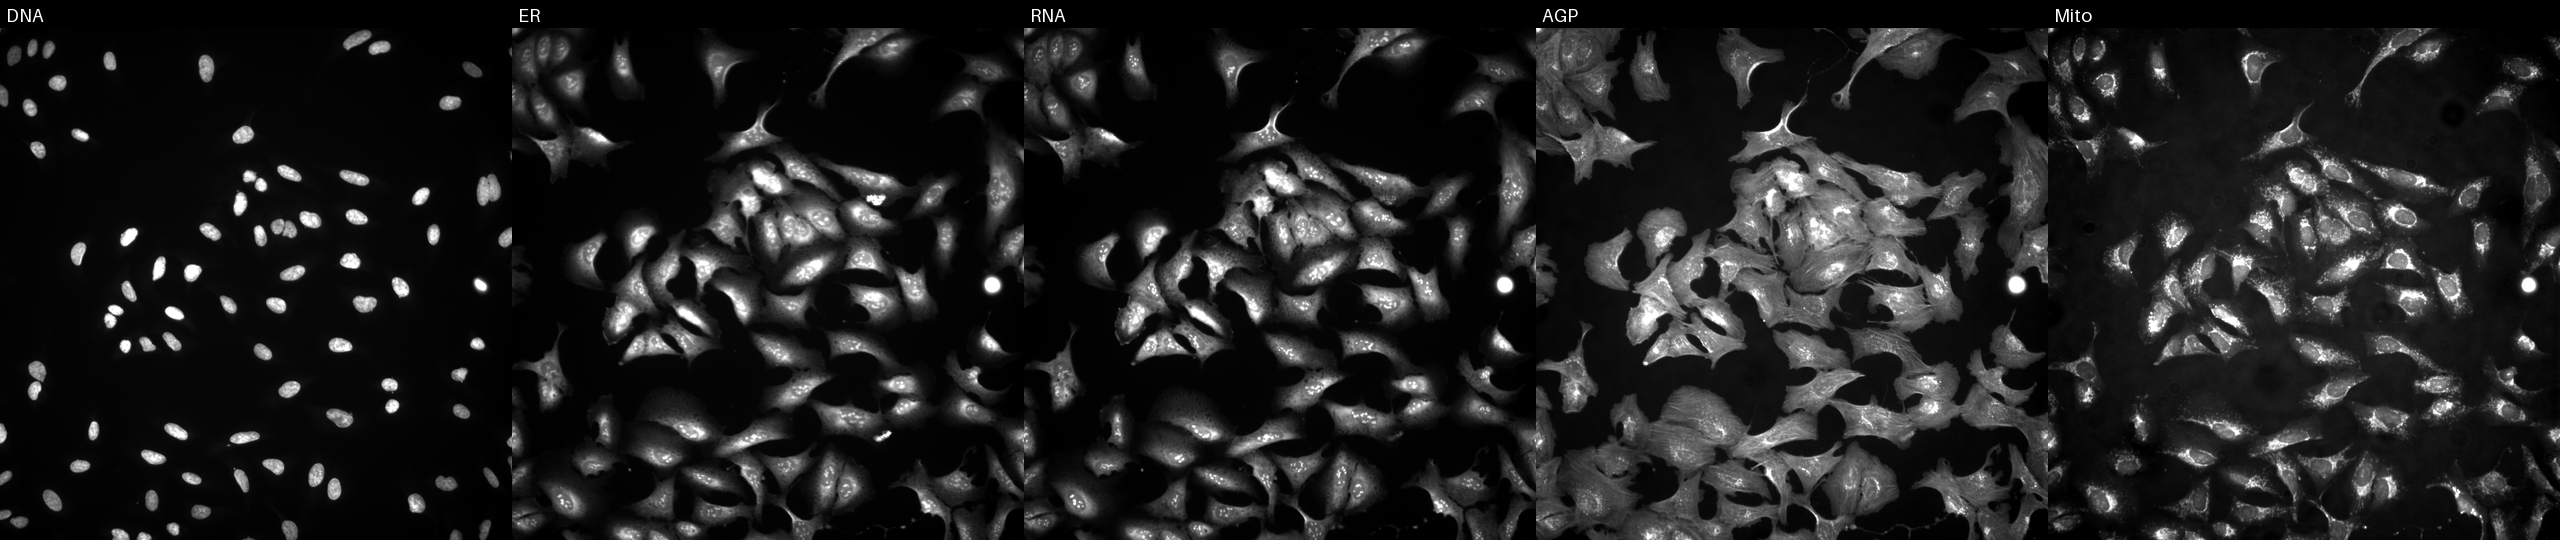
The five panels, left to right, show Hoechst 33342, concanavalin A, SYTO 14, phalloidin and WGA, MitoTracker. U2OS osteosarcoma cells transduced with an ORF construct for DYNC2LI1 (JUMP id JCP2022_907788). Cell Painting assay, JUMP-CP dataset.